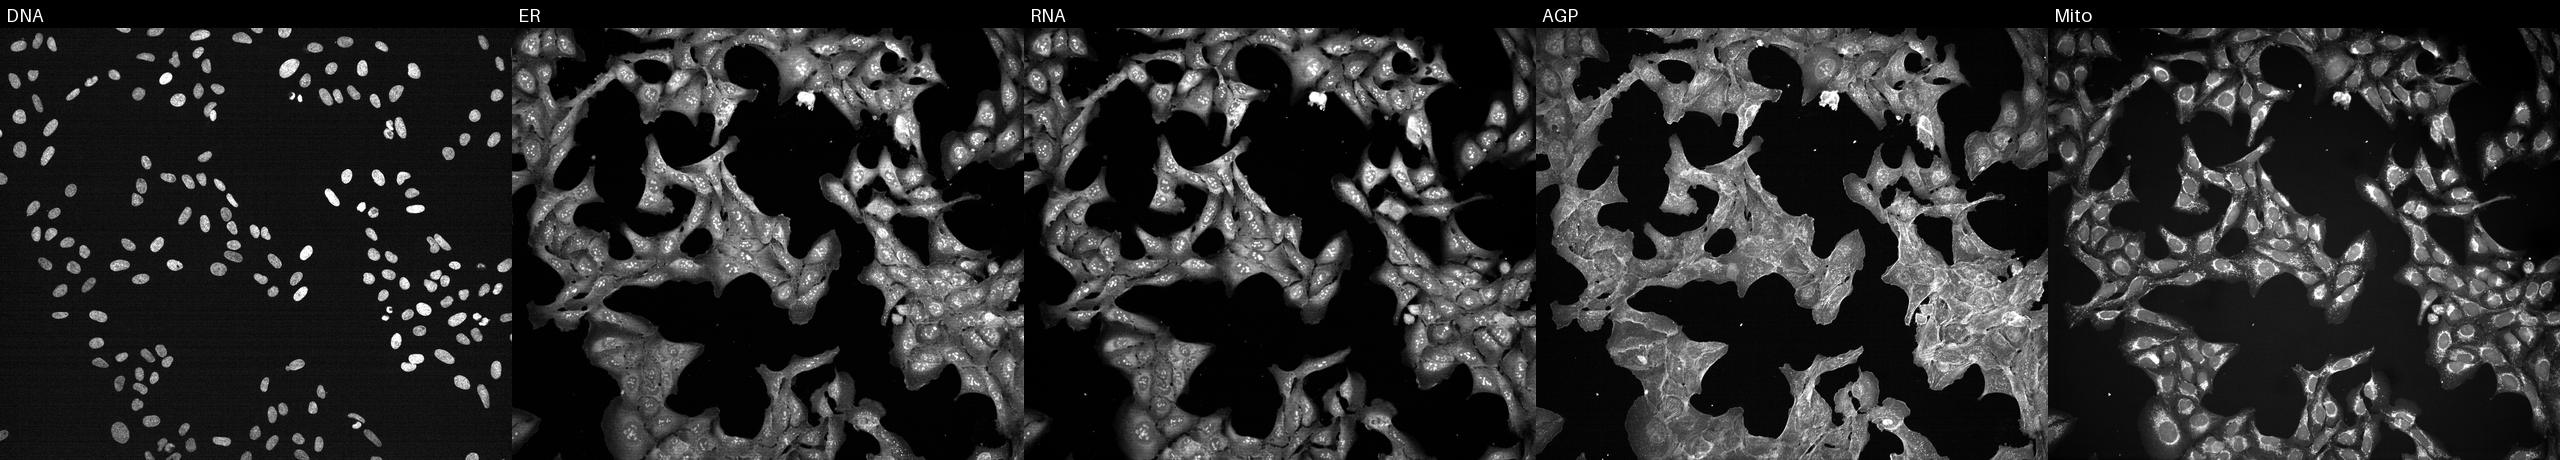
This image strip shows the five Cell Painting channels for a single field of U2OS cells treated with a small-molecule compound (InChIKey KBPLFHHGFOOTCA-UHFFFAOYSA-N) [SMILES: CCCCCCCCO] (JUMP id JCP2022_043547). From left to right: DNA (nuclei); ER (endoplasmic reticulum); RNA (nucleoli and cytoplasmic RNA); AGP (actin cytoskeleton, Golgi, and plasma membrane); Mito (mitochondria).